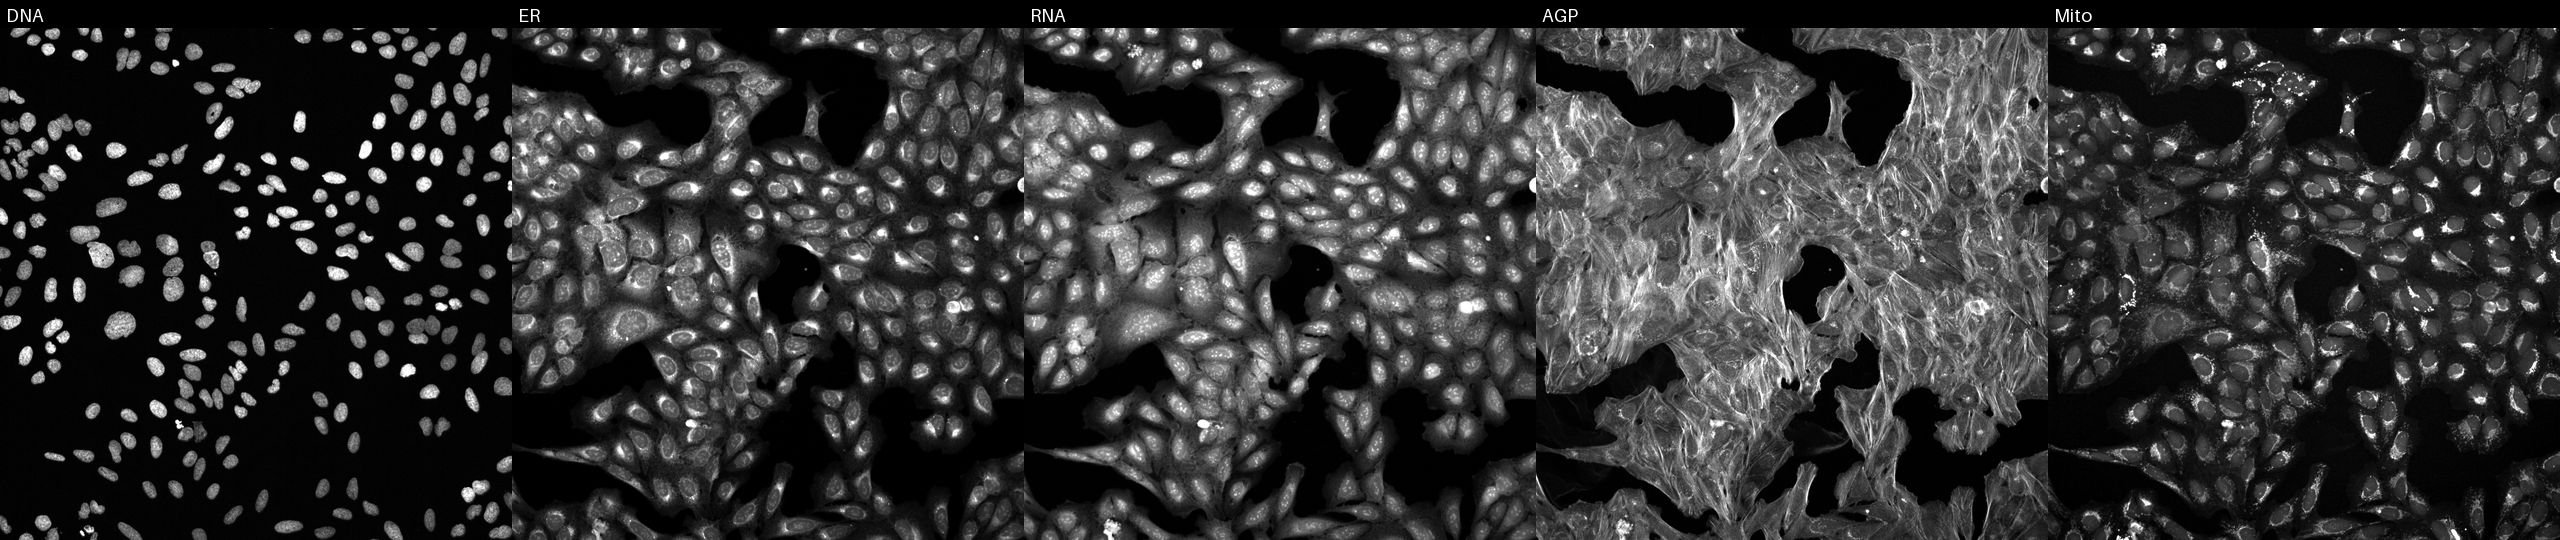
From left to right: Hoechst 33342, concanavalin A, SYTO 14, phalloidin and WGA, MitoTracker. U2OS osteosarcoma cells perturbed with a small-molecule compound (InChIKey HQGWKNGAKBPTBX-UHFFFAOYSA-N) (JUMP id JCP2022_031861). Cell Painting assay, JUMP-CP dataset.